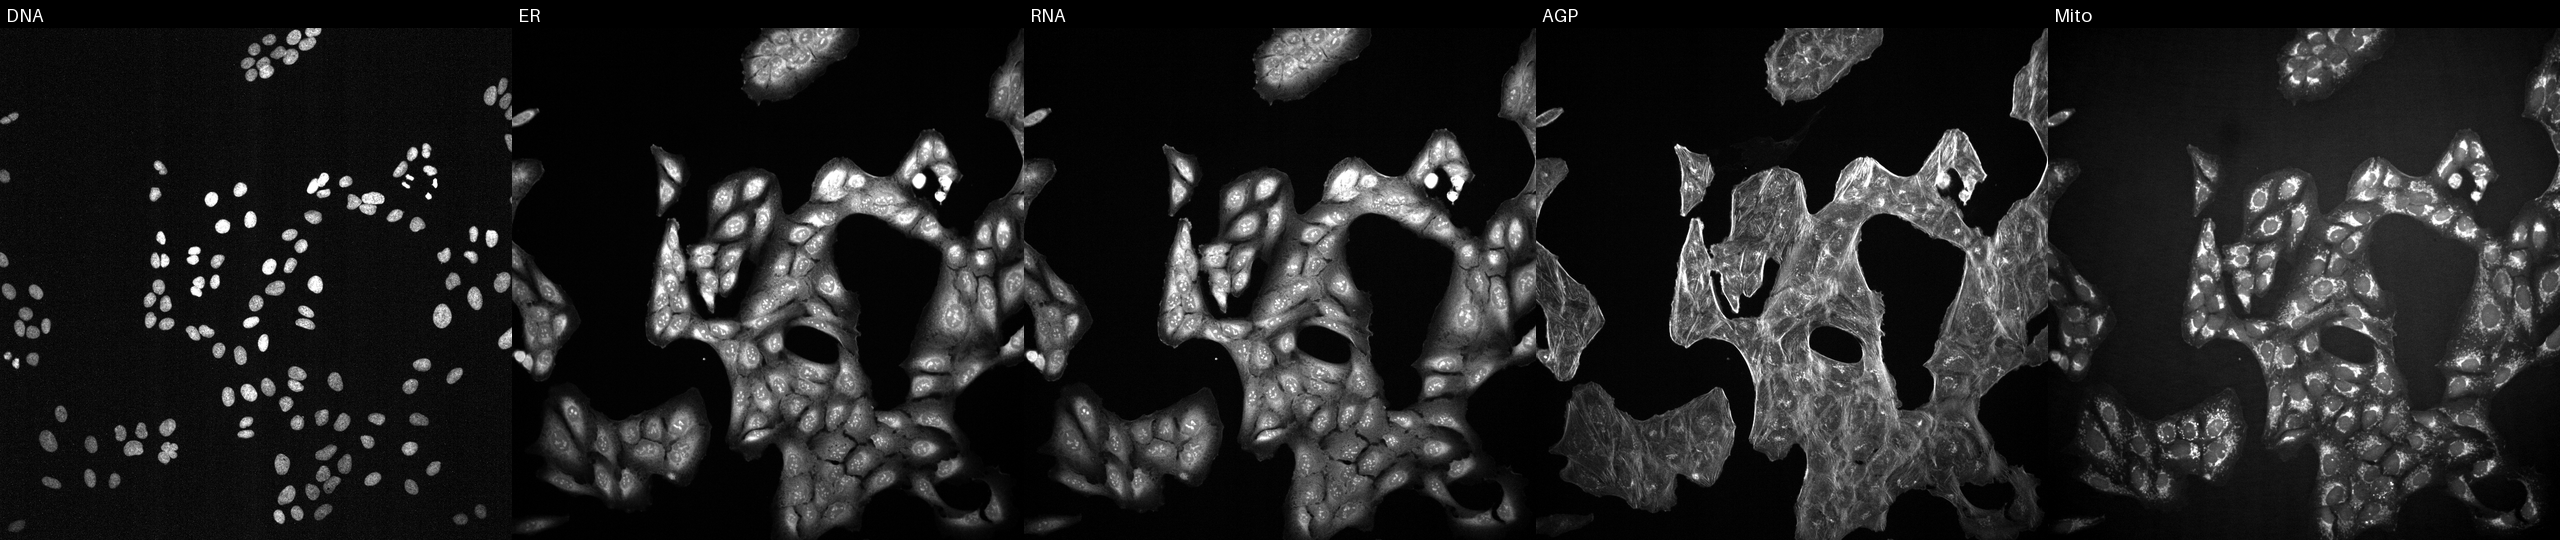
U2OS cells, Cell Painting assay, perturbed with a small-molecule compound (InChIKey HKQYGTCOTHHOMP-UHFFFAOYSA-N). Channels (left→right): DNA (nuclei); ER (endoplasmic reticulum); RNA (nucleoli and cytoplasmic RNA); AGP (actin cytoskeleton, Golgi, and plasma membrane); Mito (mitochondria). Each panel is percentile-stretched 16-bit fluorescence.